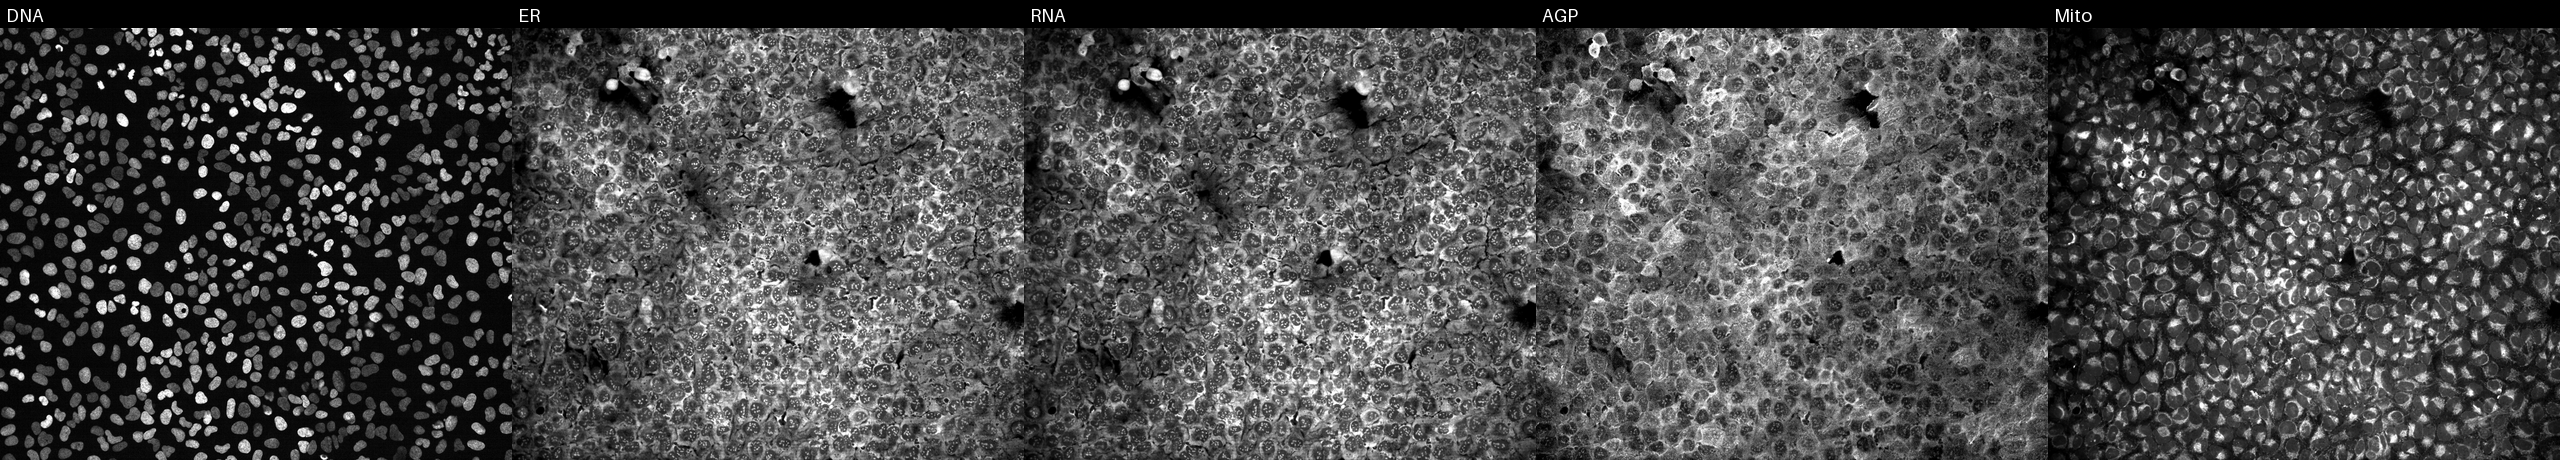
Five-channel Cell Painting image of U2OS cells exposed to the positive-control compound quinidine. Channels (left→right): Hoechst 33342, concanavalin A, SYTO 14, phalloidin and WGA, MitoTracker. Source 13, plate CP-CC9-R3-02, well K24.